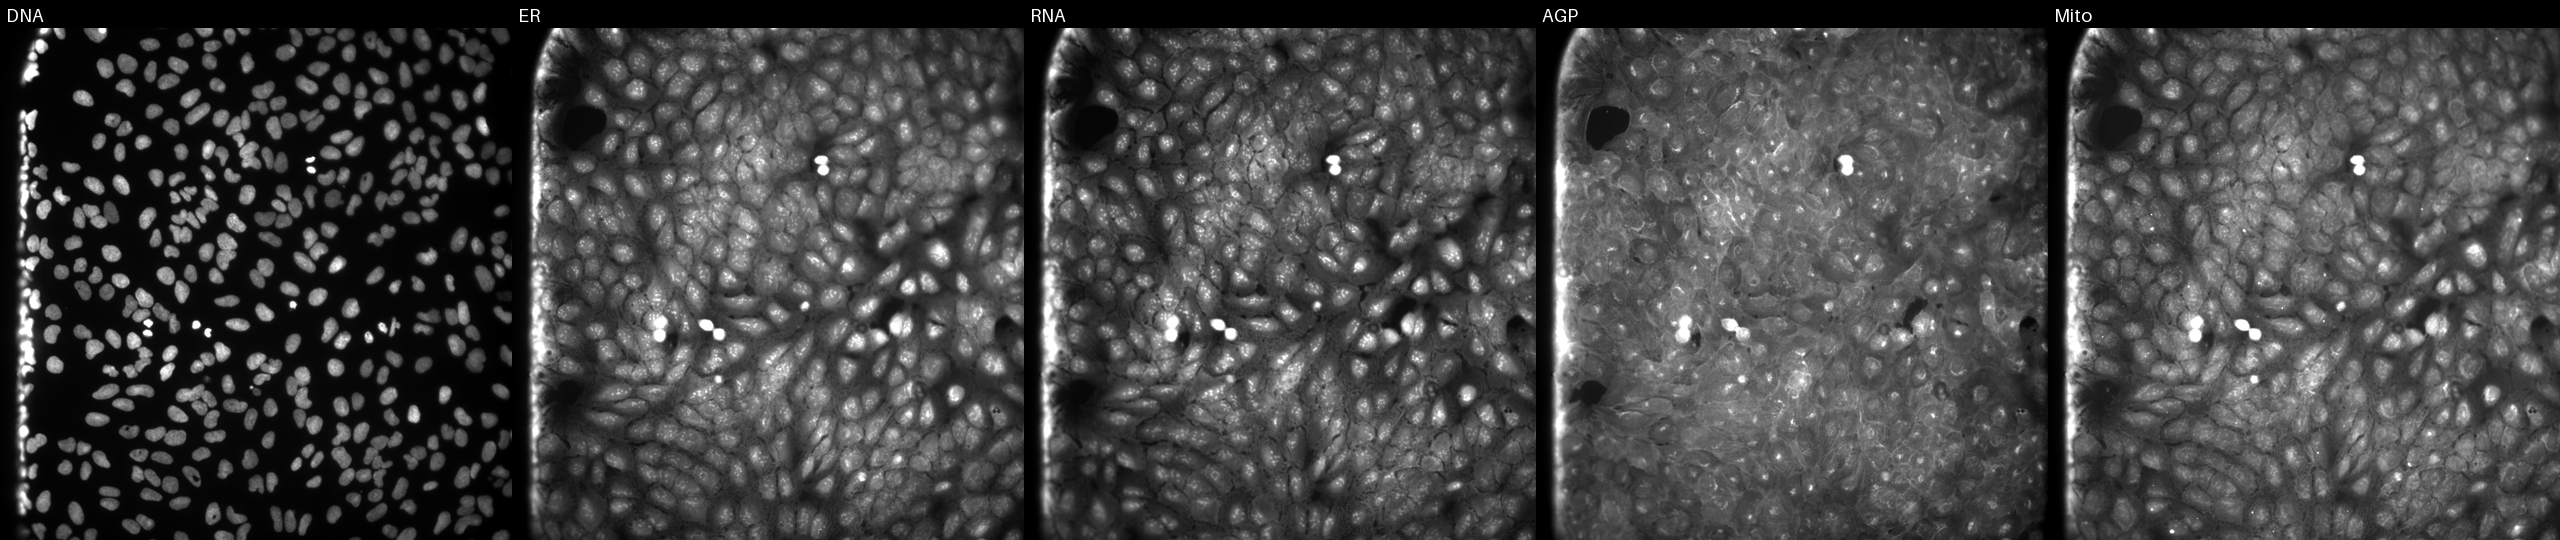
High-content fluorescence microscopy (Cell Painting). Cell line: U2OS. Perturbation: treated with a small-molecule compound [SMILES: O=C(CCN1CCN(c2ccc(Cl)cc2)CC1)N=c1[nH]ccs1] (JUMP id JCP2022_026582). The five panels, left to right, show DNA (nuclei); ER (endoplasmic reticulum); RNA (nucleoli and cytoplasmic RNA); AGP (actin cytoskeleton, Golgi, and plasma membrane); Mito (mitochondria). Source 9, plate GR00003382, well T03.